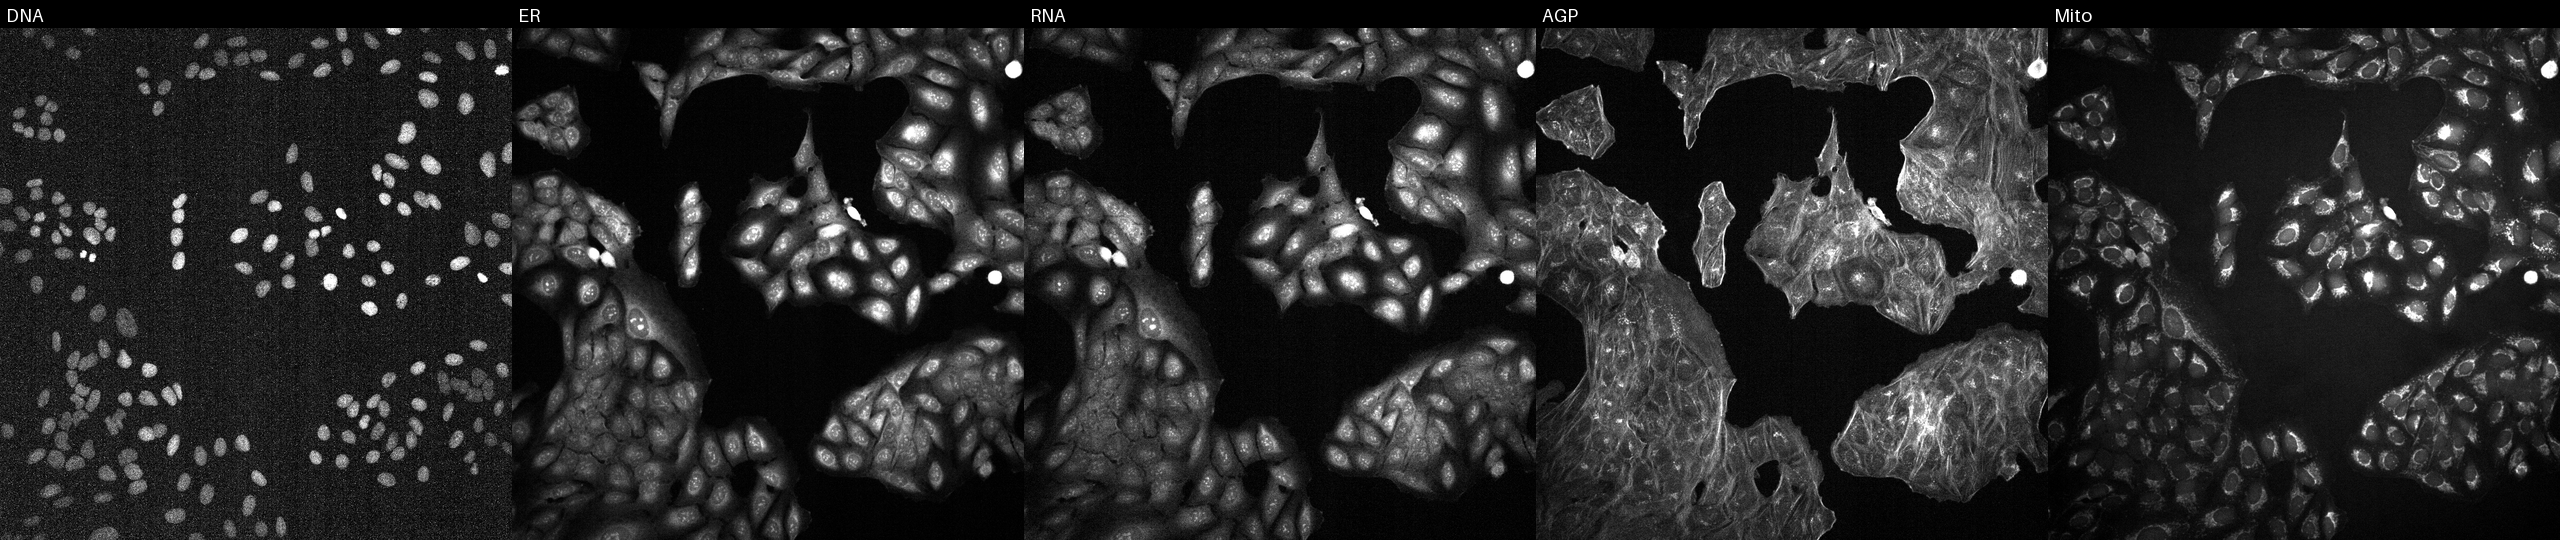
JUMP Cell Painting — TARGET2 plate. U2OS cells treated with a small-molecule compound [SMILES: CCOC(=O)c1c2c3c(cccc3[nH]c1=O)C(=O)c1ccccc1-2] (JUMP id JCP2022_088849). The five panels, left to right, show DNA, ER, RNA, AGP, and Mito.